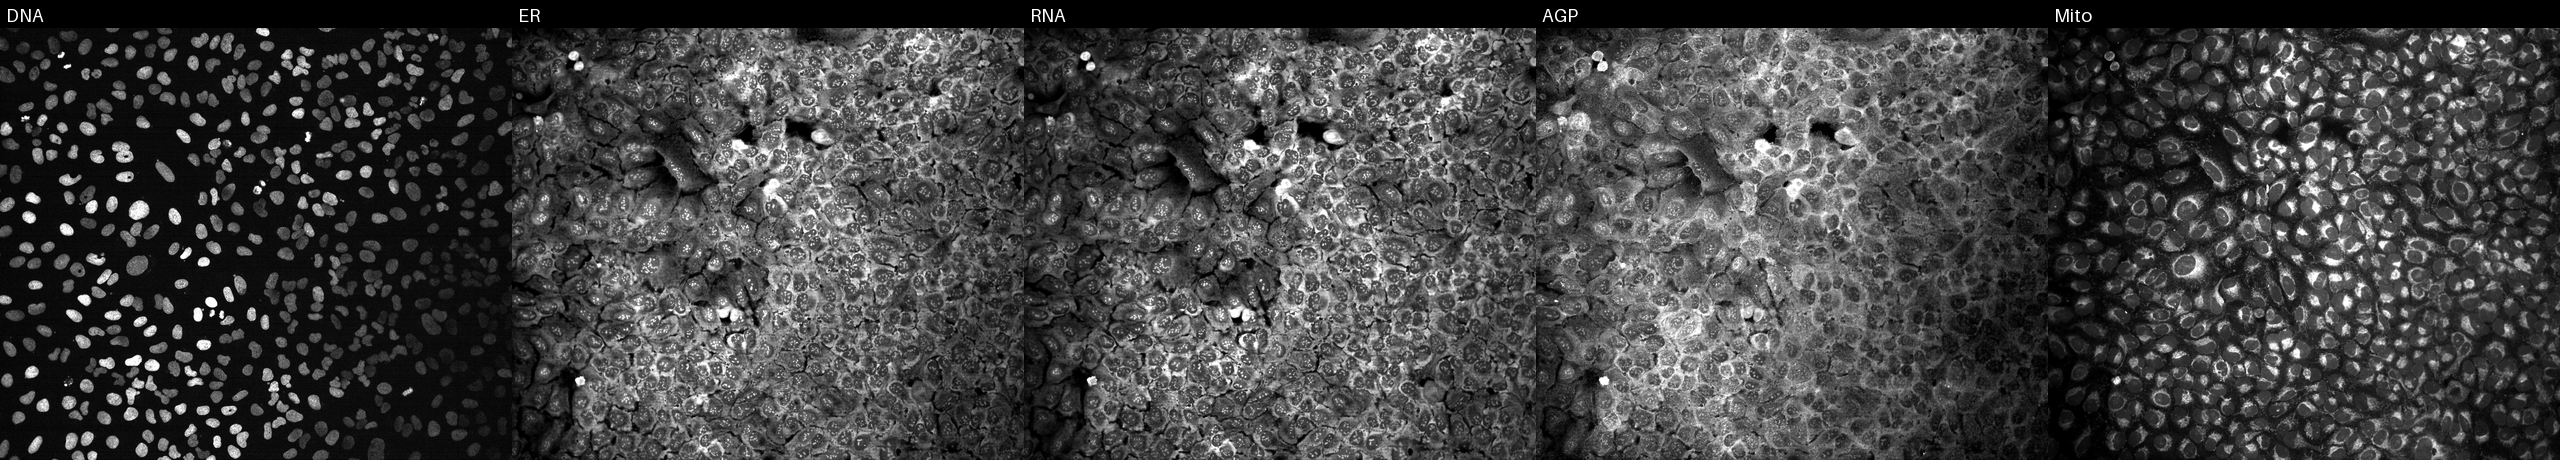
U2OS cells, Cell Painting assay, CRISPR-edited to disrupt ARFGAP3 (JUMP id JCP2022_800558). Panels show, left to right, DNA, ER, RNA, AGP, and Mito. Each panel is percentile-stretched 16-bit fluorescence.